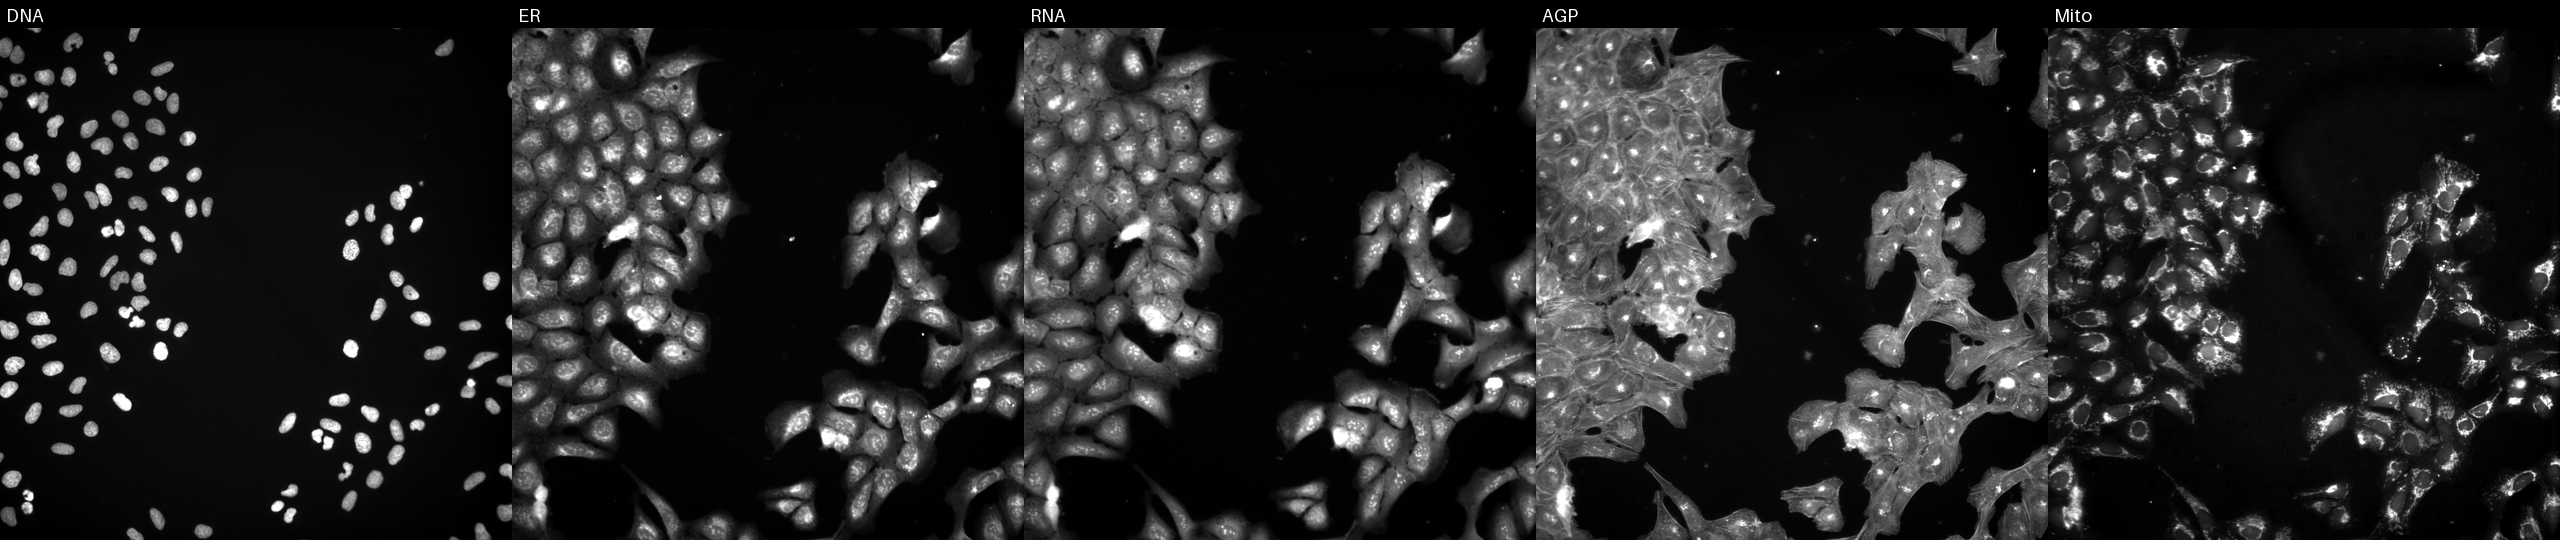
JUMP Cell Painting — TARGET2 plate. U2OS cells exposed to a small-molecule compound (InChIKey QQGWEXFLMJGCAL-UHFFFAOYSA-N). From left to right: Hoechst 33342, concanavalin A, SYTO 14, phalloidin and WGA, MitoTracker.